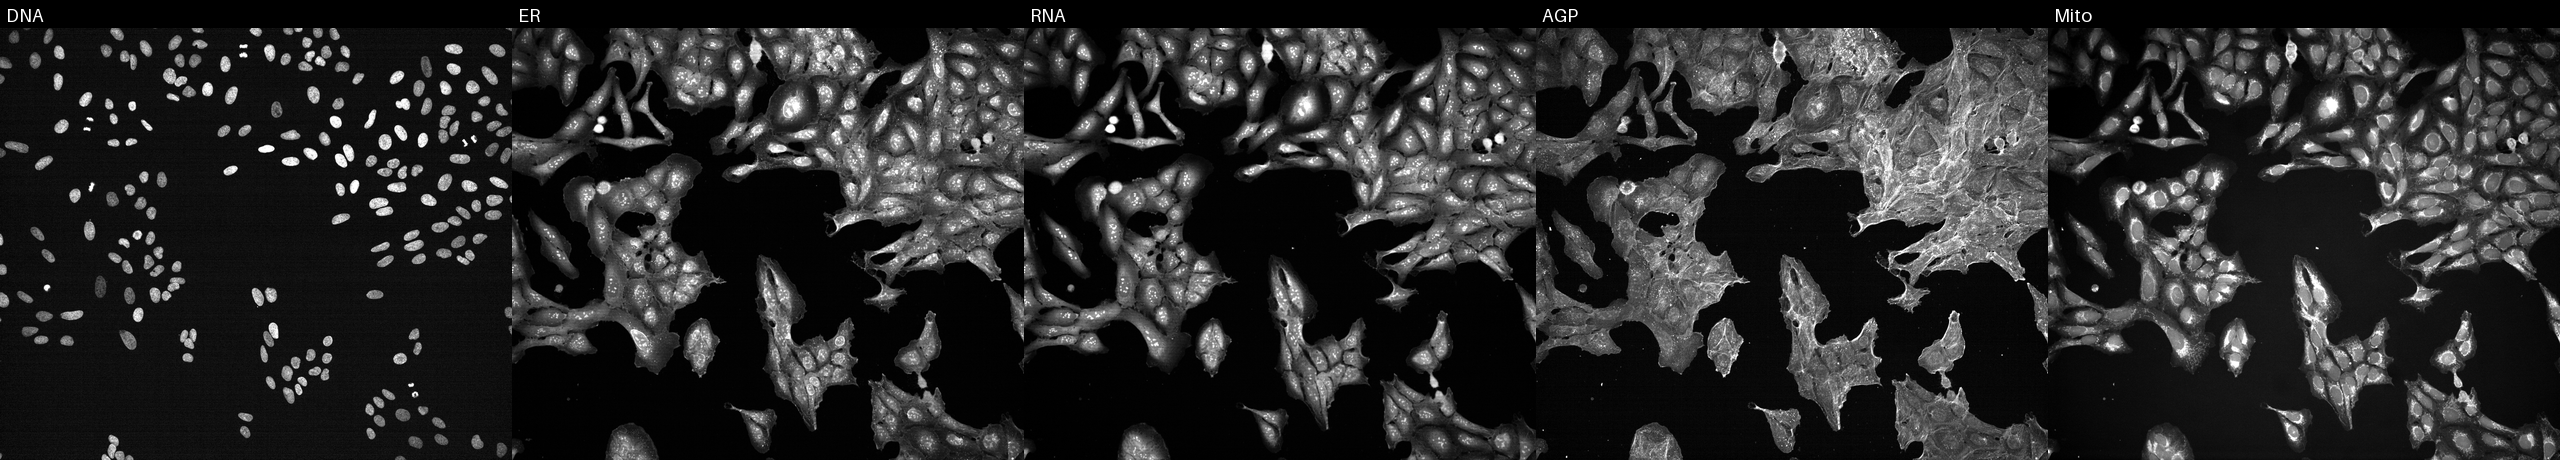
High-content fluorescence microscopy (Cell Painting). Cell line: U2OS. Perturbation: exposed to a small-molecule compound (InChIKey JZFPYUNJRRFVQU-UHFFFAOYSA-N) (JUMP id JCP2022_043099). Channels (left→right): DNA, ER, RNA, AGP, and Mito.